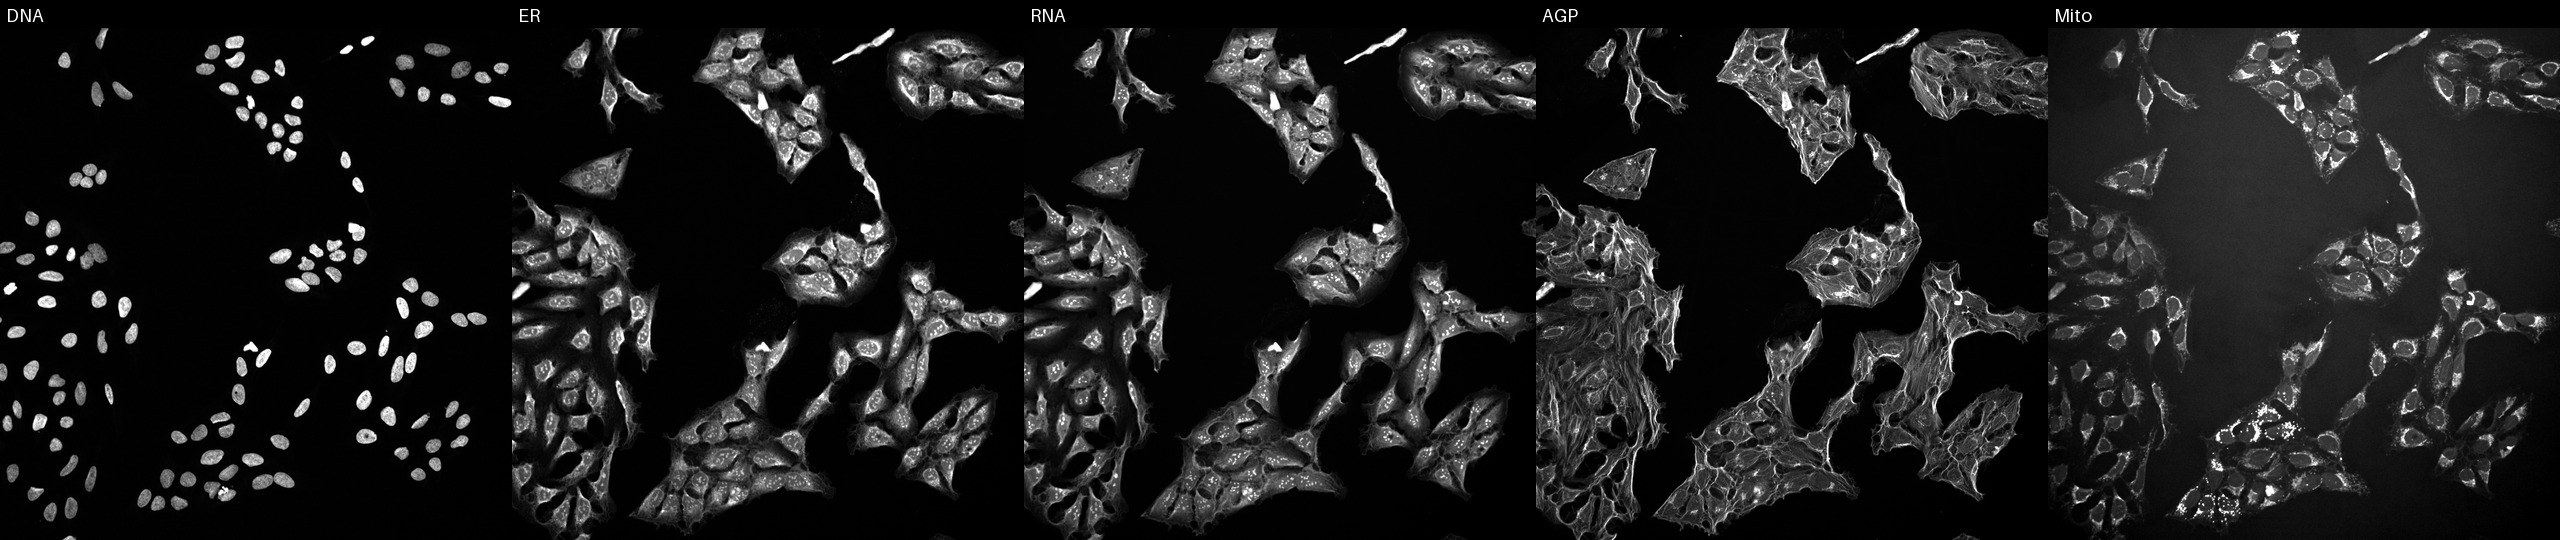
High-content fluorescence microscopy (Cell Painting). Cell line: U2OS. Perturbation: treated with a small-molecule compound (JUMP id JCP2022_099471). Panels show, left to right, DNA (nuclei); ER (endoplasmic reticulum); RNA (nucleoli and cytoplasmic RNA); AGP (actin cytoskeleton, Golgi, and plasma membrane); Mito (mitochondria).